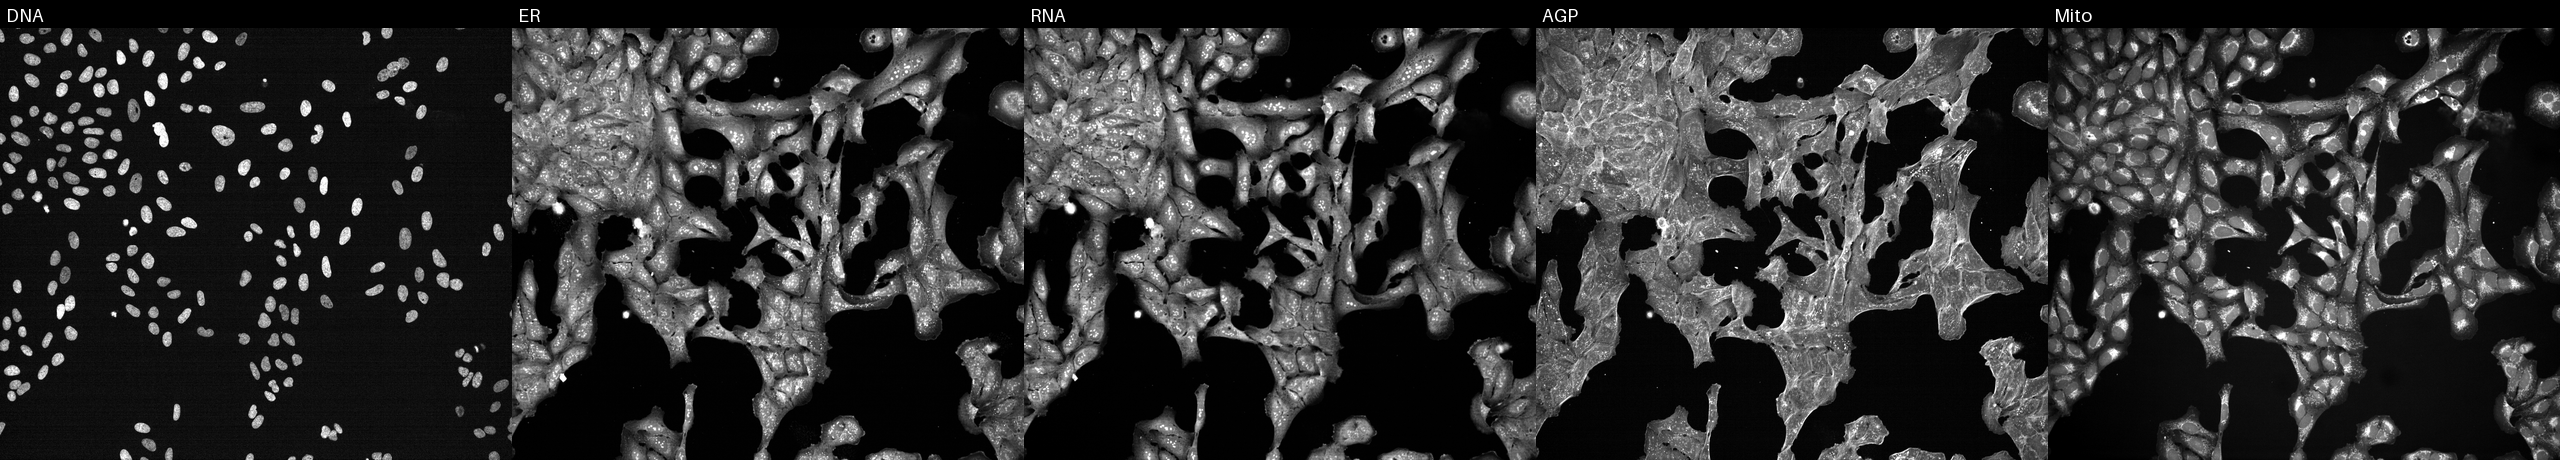
This image strip shows the five Cell Painting channels for a single field of U2OS cells exposed to a small-molecule compound [SMILES: CN1CCN(c2ccc(C=C(C#N)c3ccccc3Br)cc2)CC1]. Channels (left→right): Hoechst 33342, concanavalin A, SYTO 14, phalloidin and WGA, MitoTracker. Source 7, plate CP3-SC1-25, well C18.